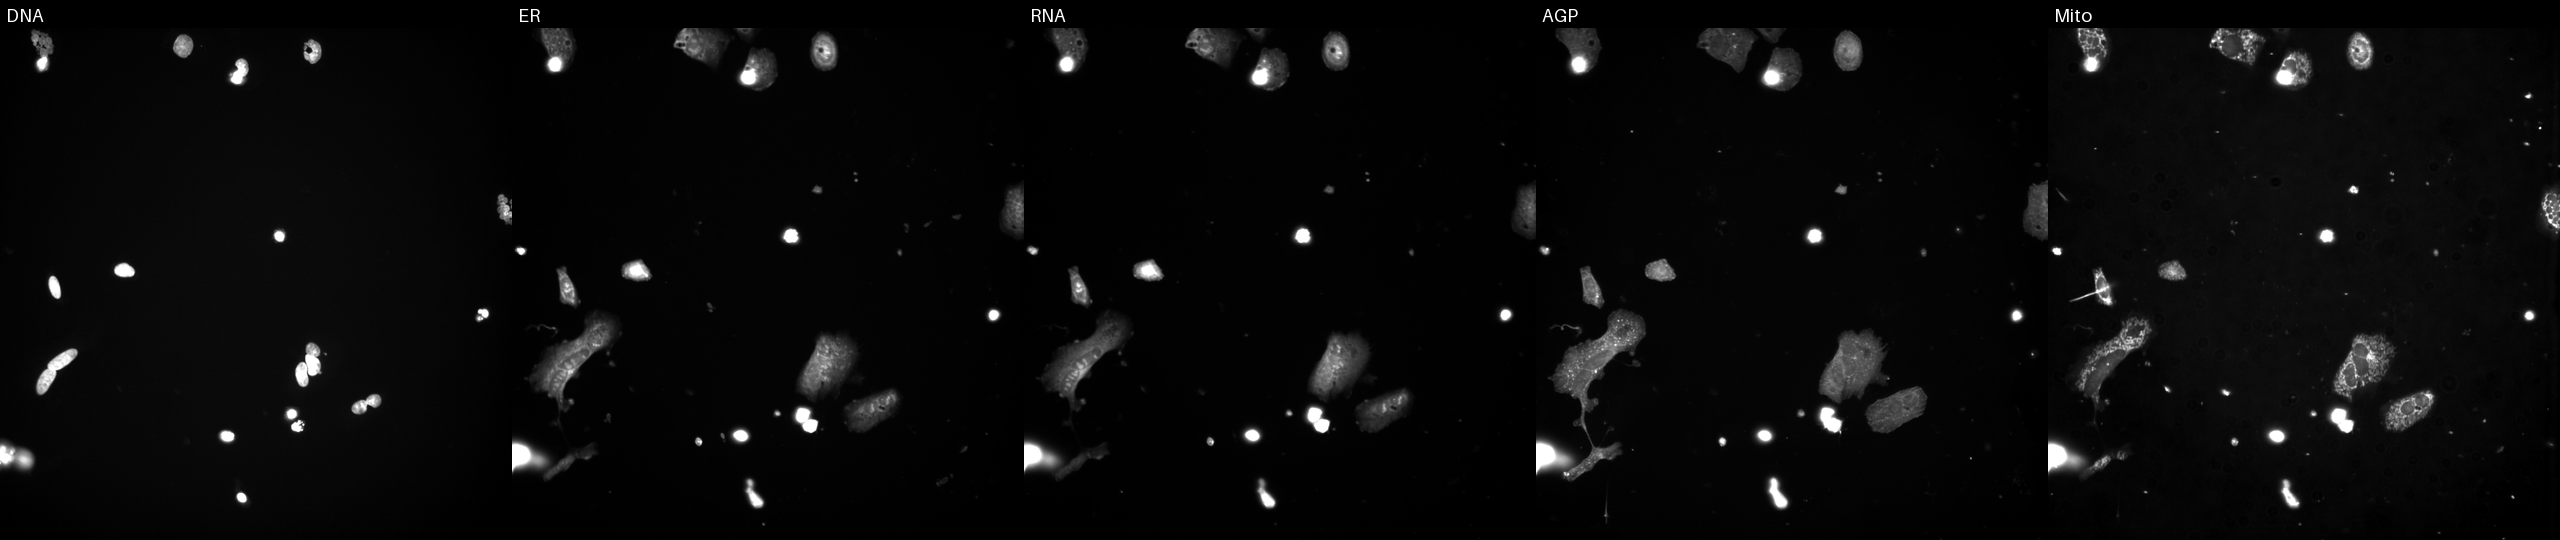
This image strip shows the five Cell Painting channels for a single field of U2OS cells perturbed with a small-molecule compound (InChIKey IAKHMKGGTNLKSZ-UHFFFAOYSA-N) (JUMP id JCP2022_033814). From left to right: Hoechst 33342, concanavalin A, SYTO 14, phalloidin and WGA, MitoTracker.